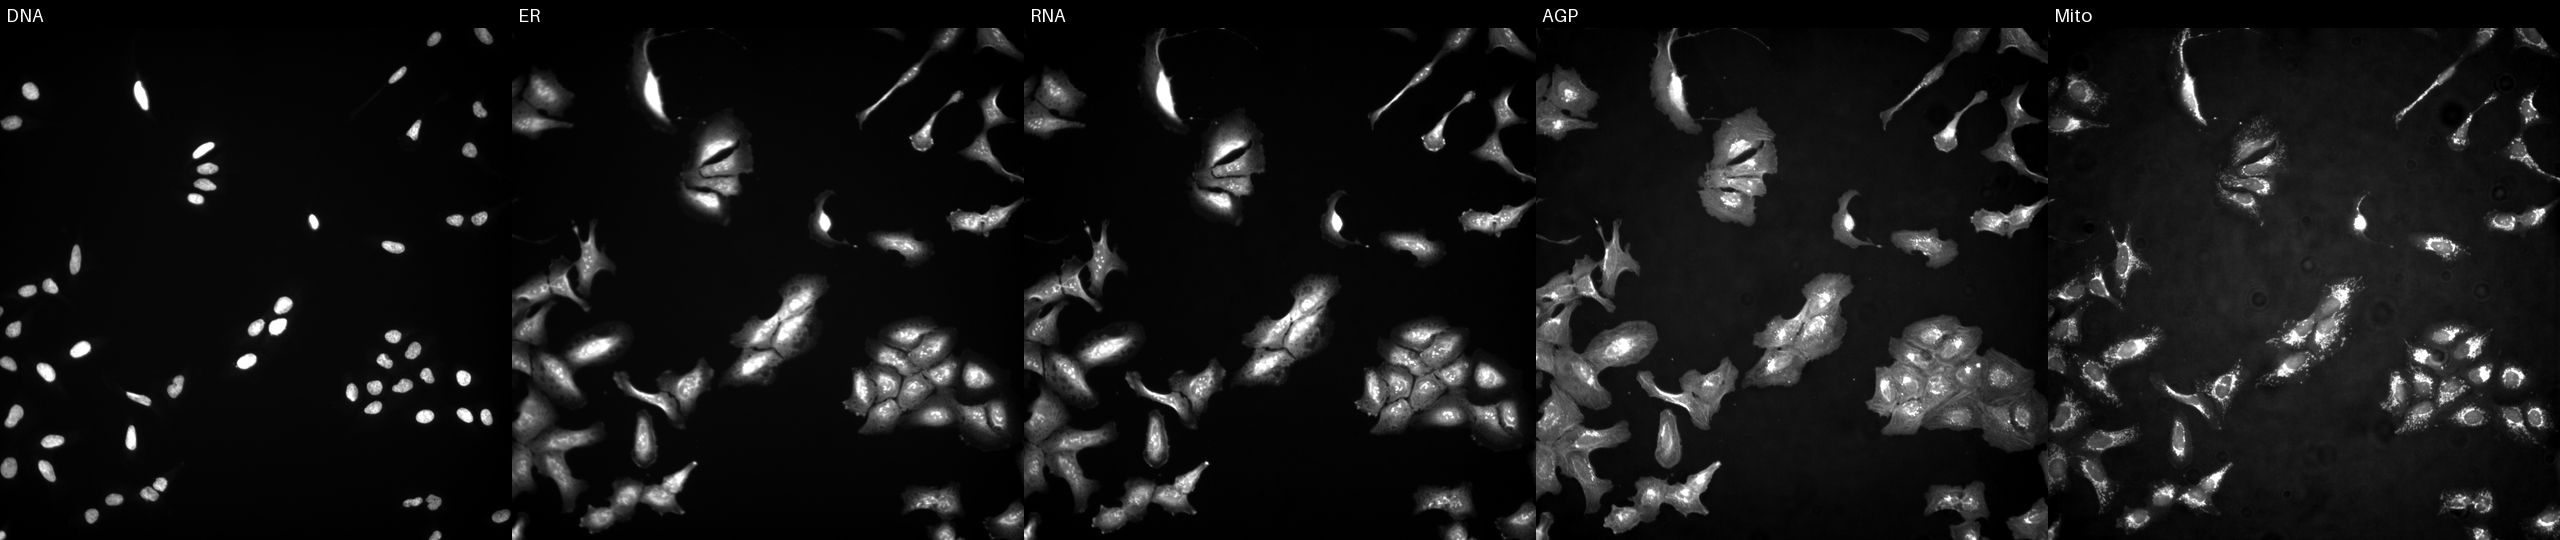
JUMP Cell Painting — ORF plate. U2OS cells with TAF8 overexpressed (ORF) (JUMP id JCP2022_912257). Channels (left→right): Hoechst 33342, concanavalin A, SYTO 14, phalloidin and WGA, MitoTracker.